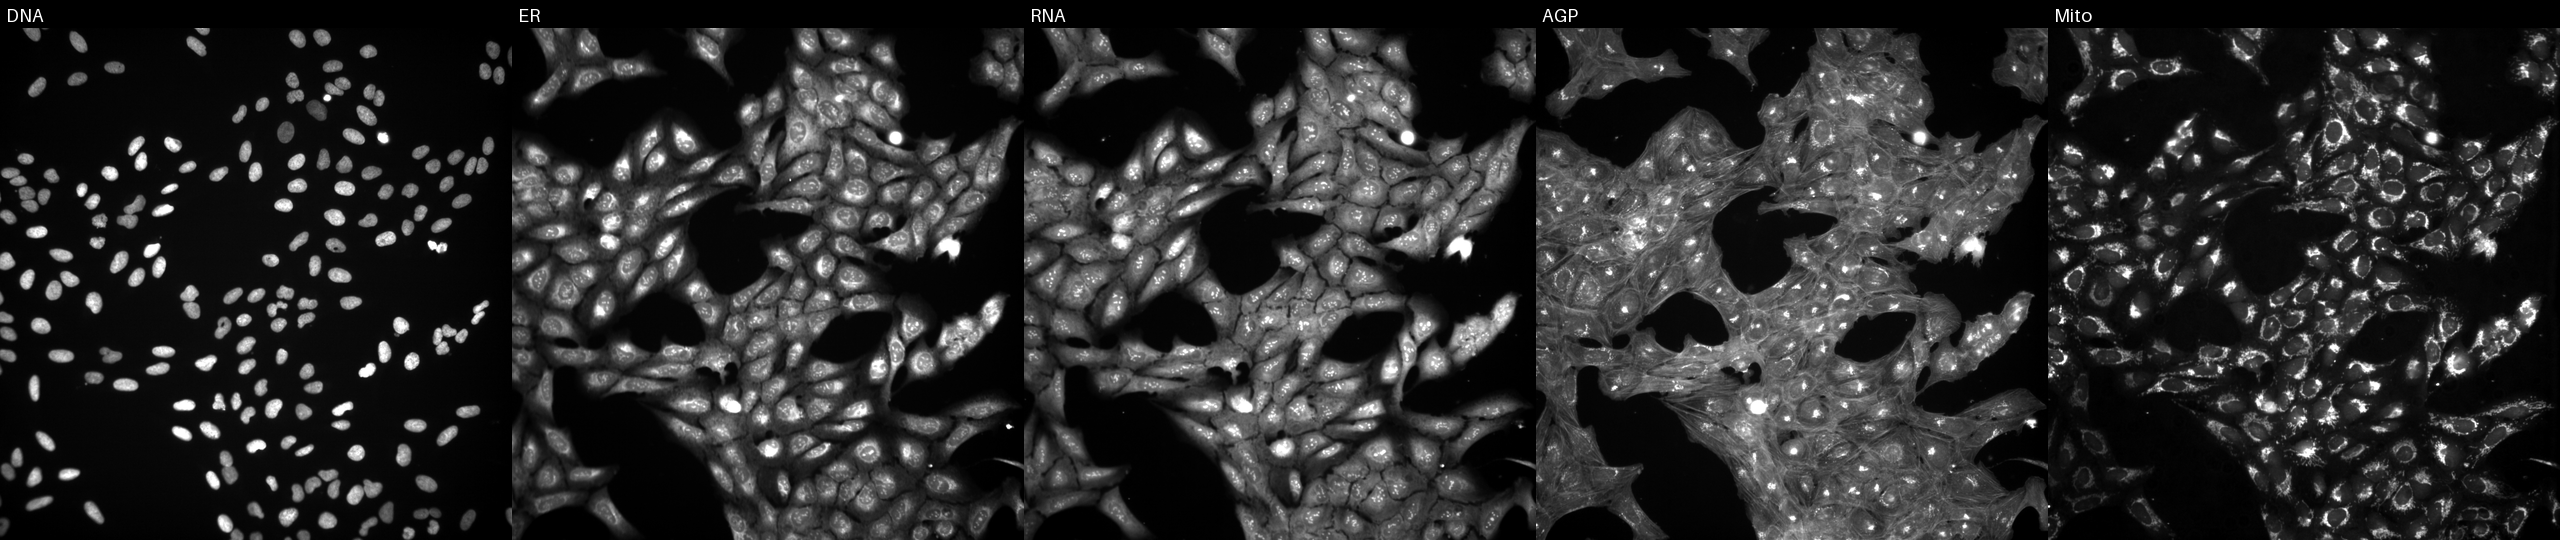
JUMP Cell Painting — COMPOUND plate. U2OS cells perturbed with a small-molecule compound (JUMP id JCP2022_071050). Channels (left→right): DNA, ER, RNA, AGP, and Mito. Source 3, plate BR5867a3, well J21.